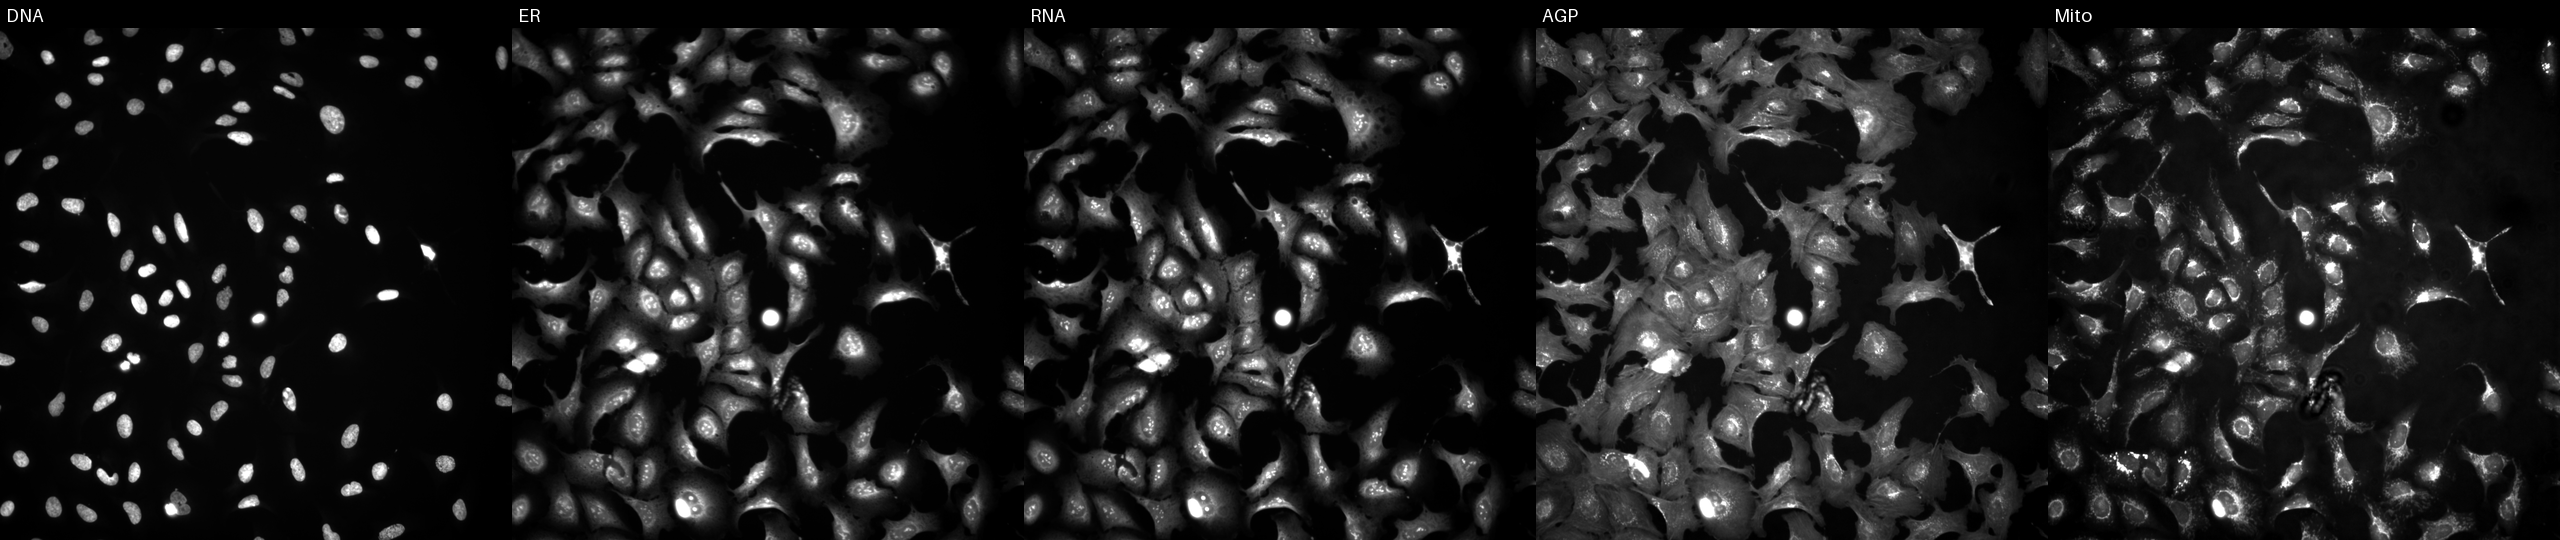
U2OS cells, Cell Painting assay, with CIB4 overexpressed (ORF) (JUMP id JCP2022_914250). Channels (left→right): DNA, ER, RNA, AGP, and Mito. Each panel is percentile-stretched 16-bit fluorescence. Source 4, plate BR00123945, well C07.